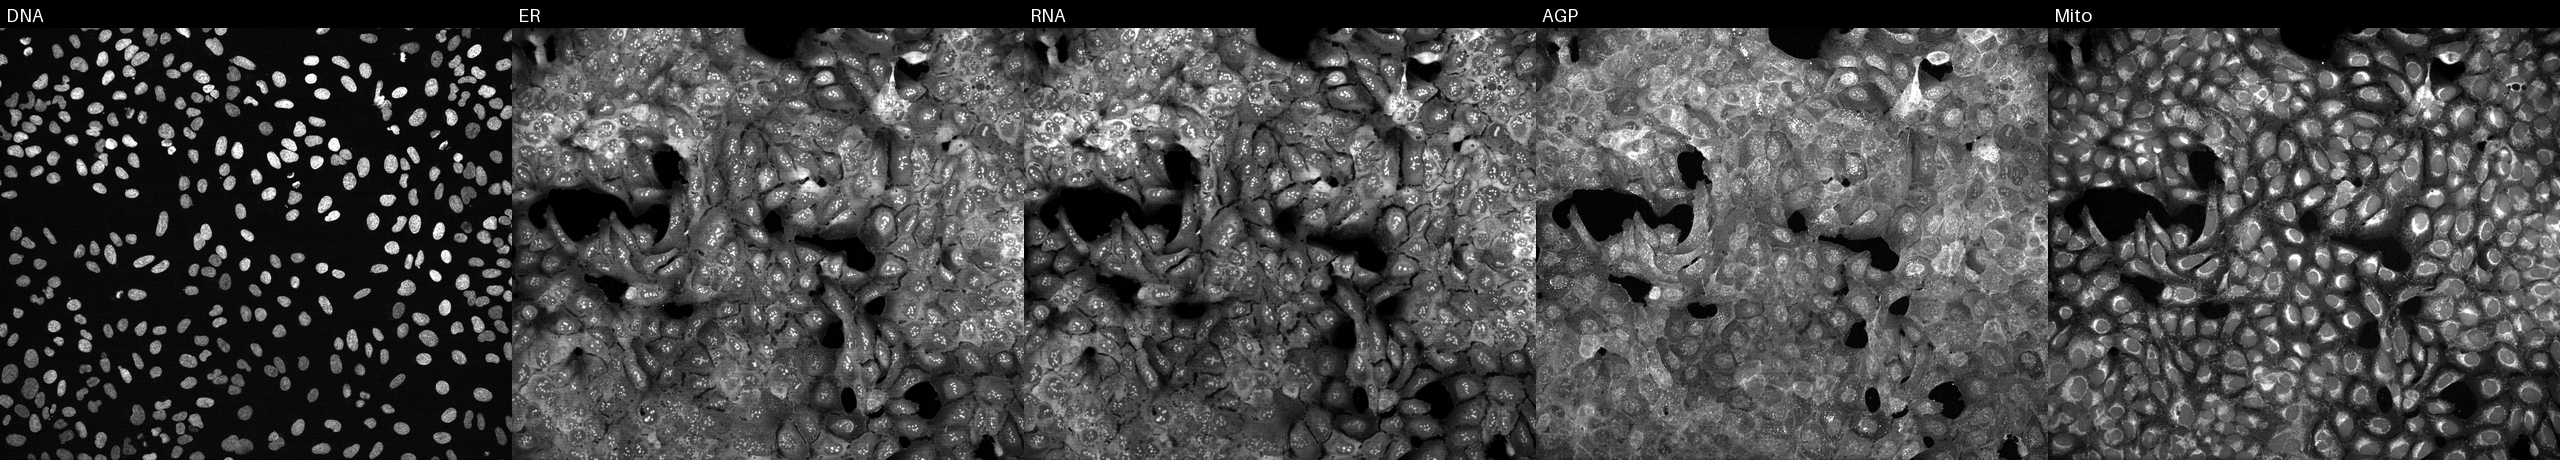
U2OS cells, Cell Painting assay, CRISPR-edited to disrupt FANCA (JUMP id JCP2022_802263). Panels show, left to right, DNA, ER, RNA, AGP, and Mito. Each panel is percentile-stretched 16-bit fluorescence. Source 13, plate CP-CC9-R5-01, well P10.